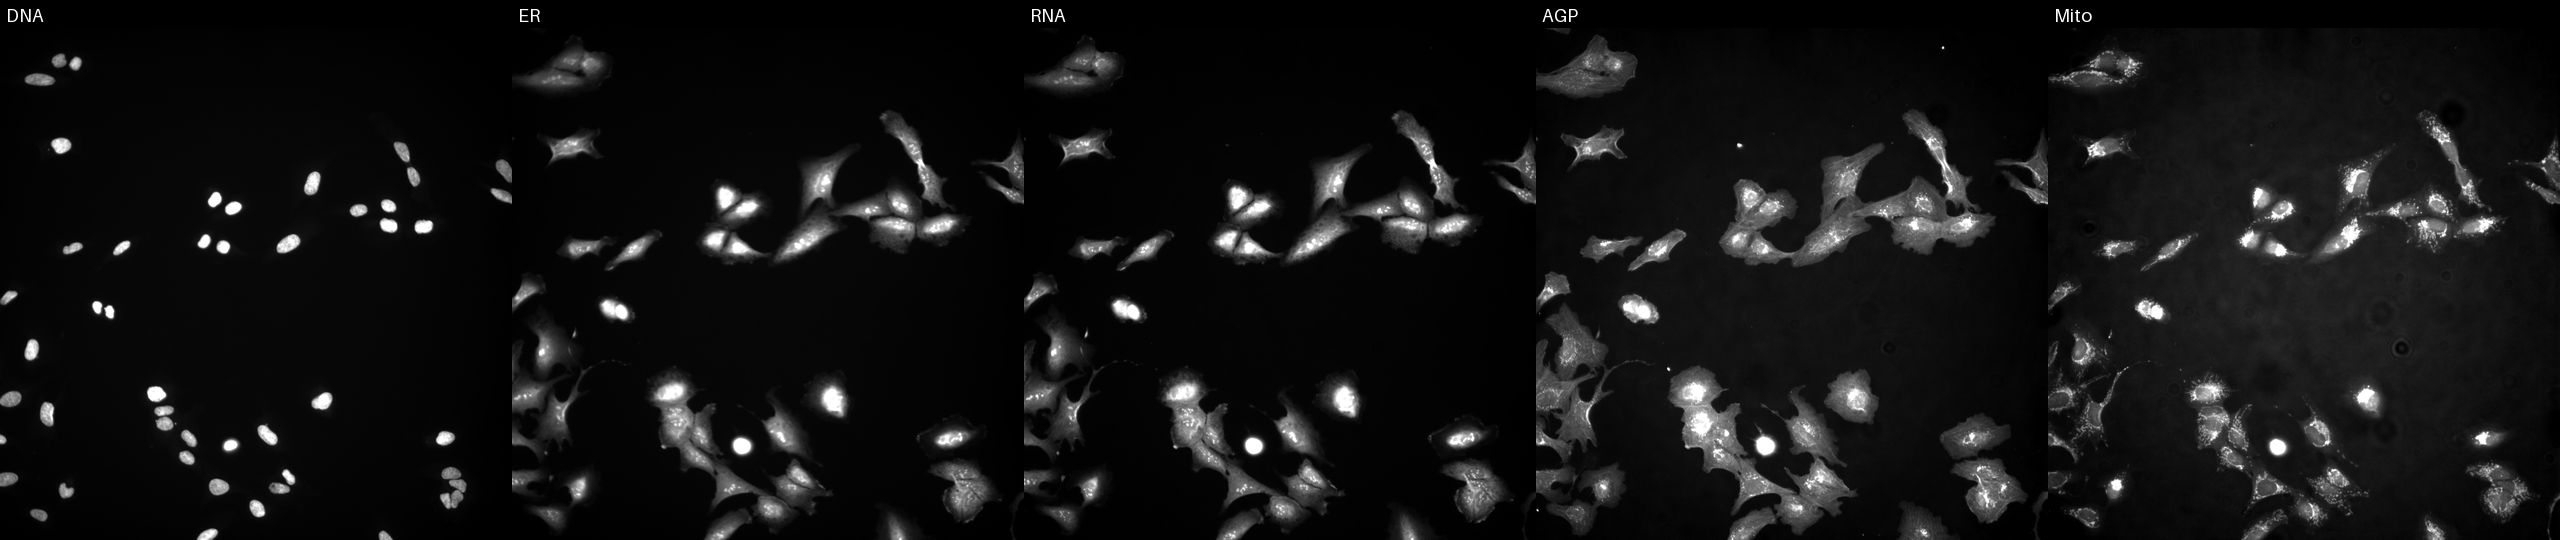
High-content fluorescence microscopy (Cell Painting). Cell line: U2OS. Perturbation: with CHD2 overexpressed (ORF) (JUMP id JCP2022_900276). The five panels, left to right, show Hoechst 33342, concanavalin A, SYTO 14, phalloidin and WGA, MitoTracker. Source 4, plate BR00117035, well K02.